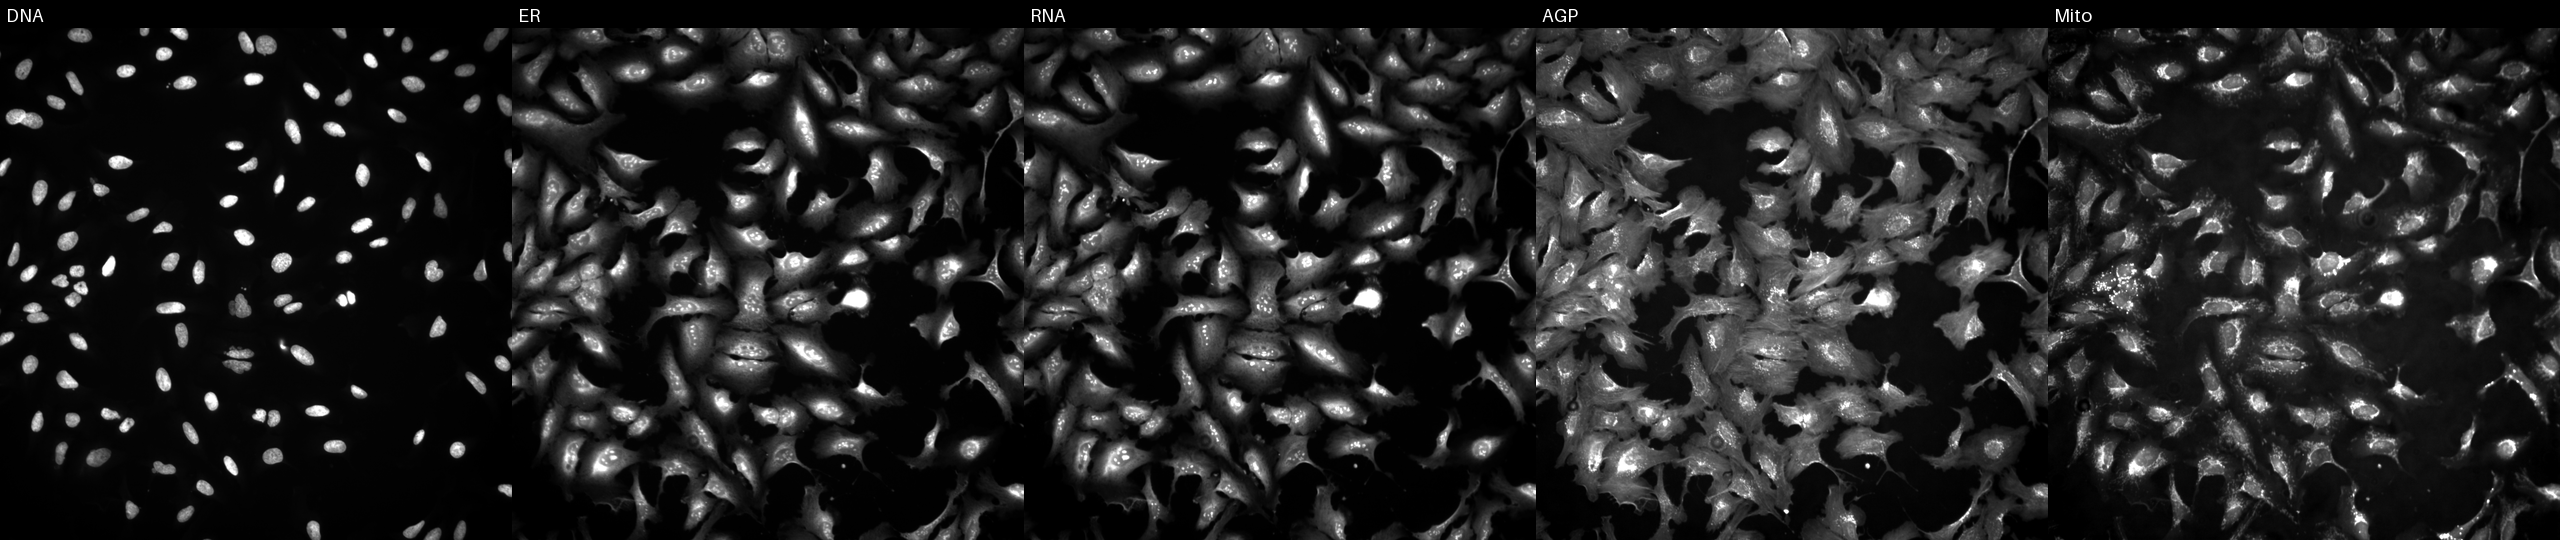
High-content fluorescence microscopy (Cell Painting). Cell line: U2OS. Perturbation: overexpressing STK17A via ORF transduction. Panels show, left to right, DNA, ER, RNA, AGP, and Mito. Source 4, plate BR00123945, well L04.